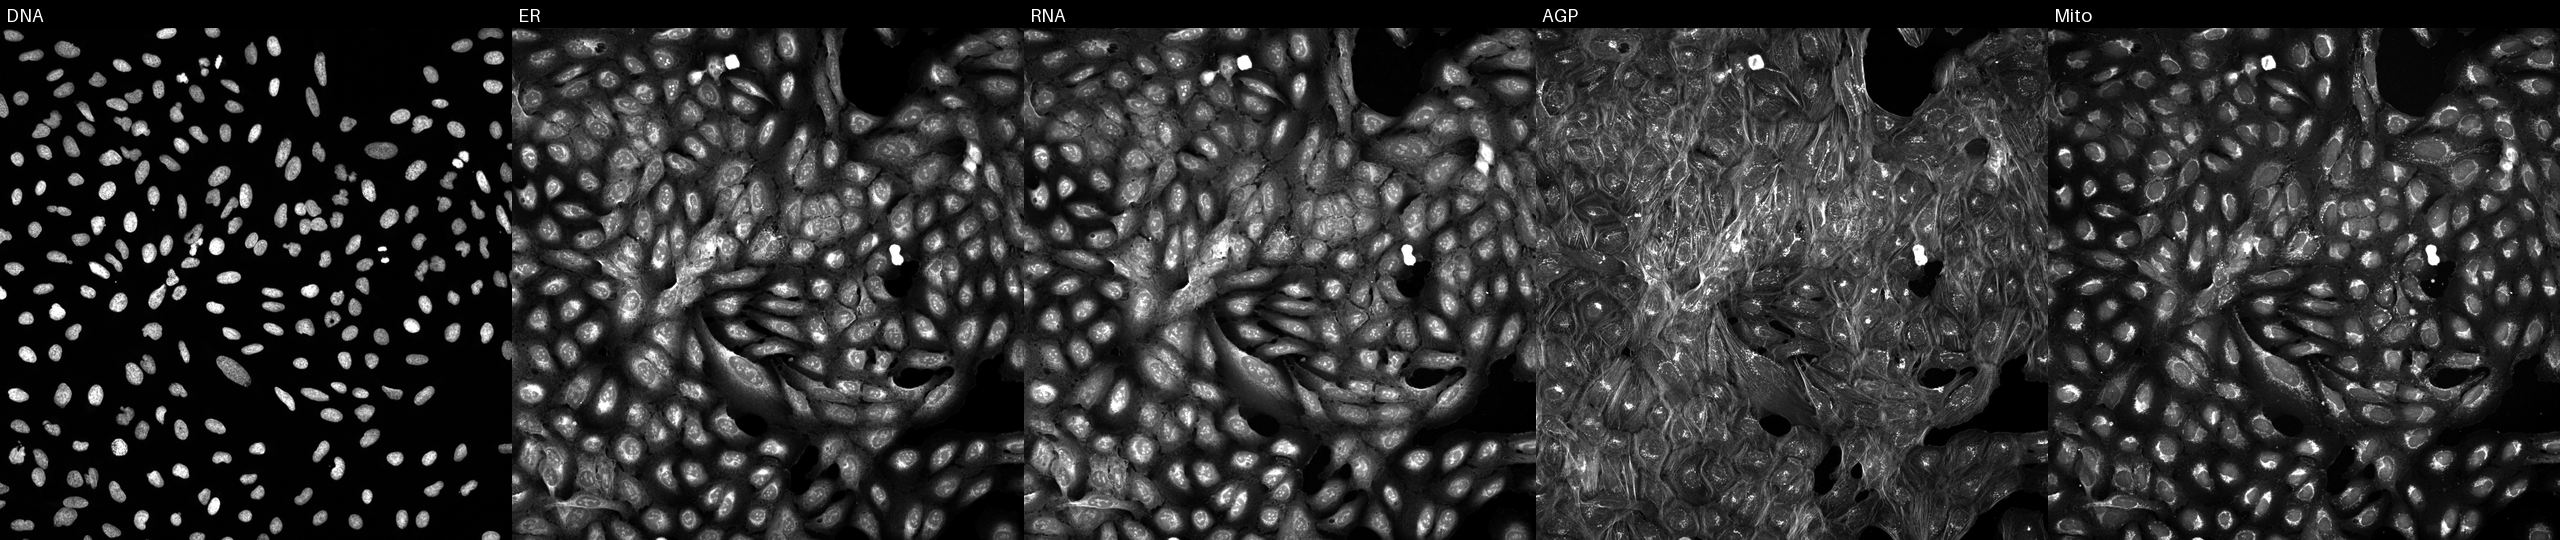
High-content fluorescence microscopy (Cell Painting). Cell line: U2OS. Perturbation: exposed to a small-molecule compound (InChIKey QQGWEXFLMJGCAL-UHFFFAOYSA-N). Channels (left→right): DNA, ER, RNA, AGP, and Mito.